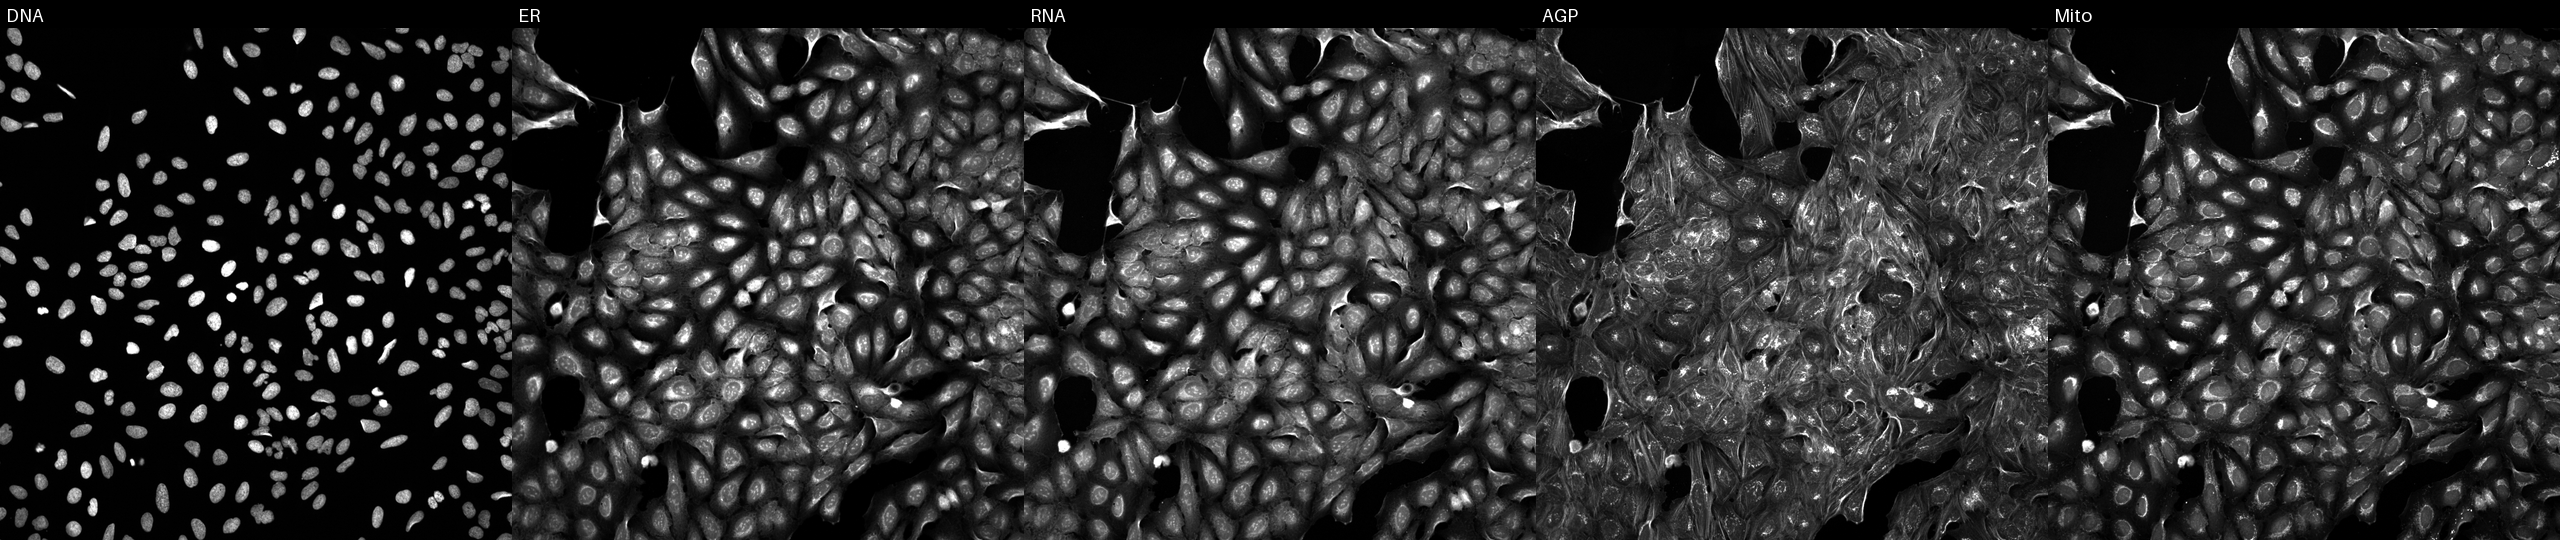
Channels (left→right): Hoechst 33342, concanavalin A, SYTO 14, phalloidin and WGA, MitoTracker. U2OS osteosarcoma cells treated with DMSO vehicle only (negative control). Cell Painting assay, JUMP-CP dataset. Source 5, plate APTJUM106, well I02.